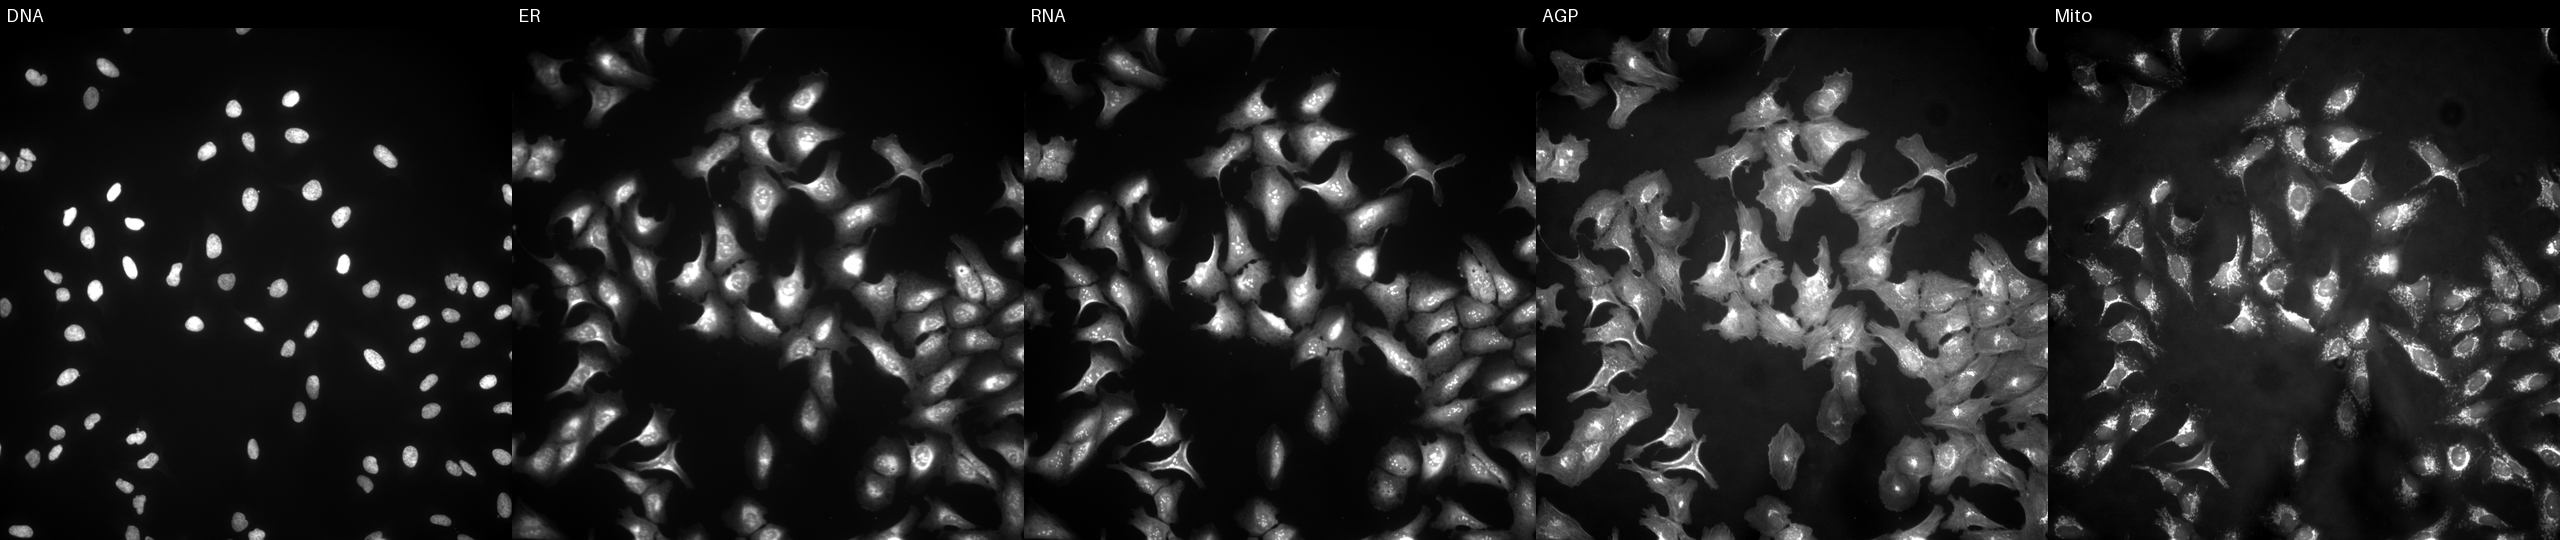
JUMP Cell Painting — ORF plate. U2OS cells transduced with an ORF construct for ACY1 (JUMP id JCP2022_900018). Channels (left→right): DNA, ER, RNA, AGP, and Mito. Source 4, plate BR00123506, well P04.